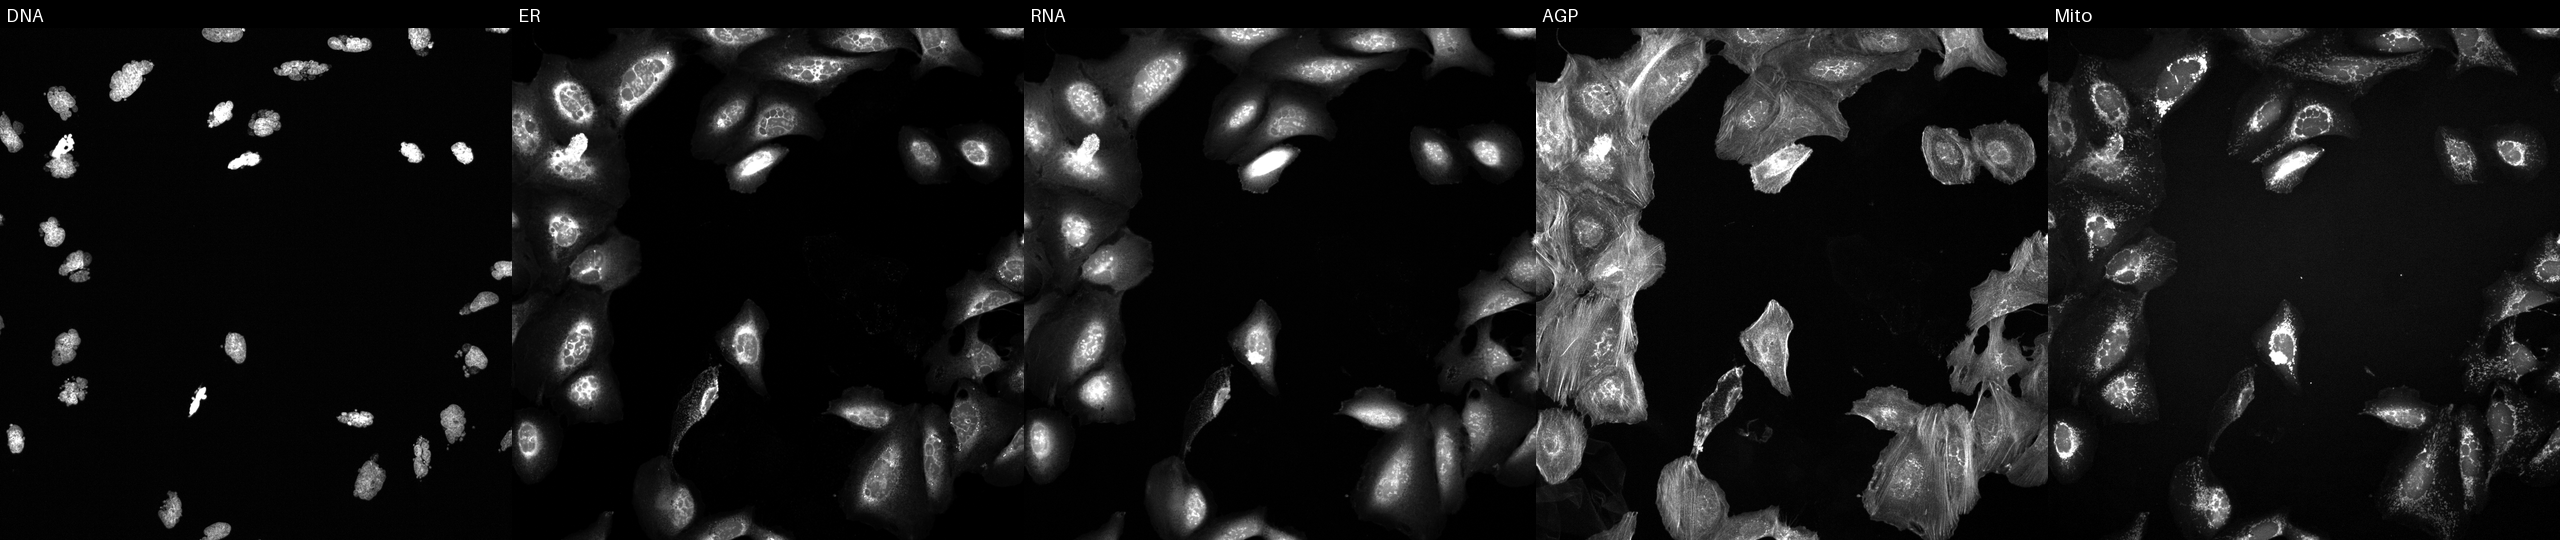
High-content fluorescence microscopy (Cell Painting). Cell line: U2OS. Perturbation: treated with AMG900 (positive-control compound). The five panels, left to right, show DNA, ER, RNA, AGP, and Mito.